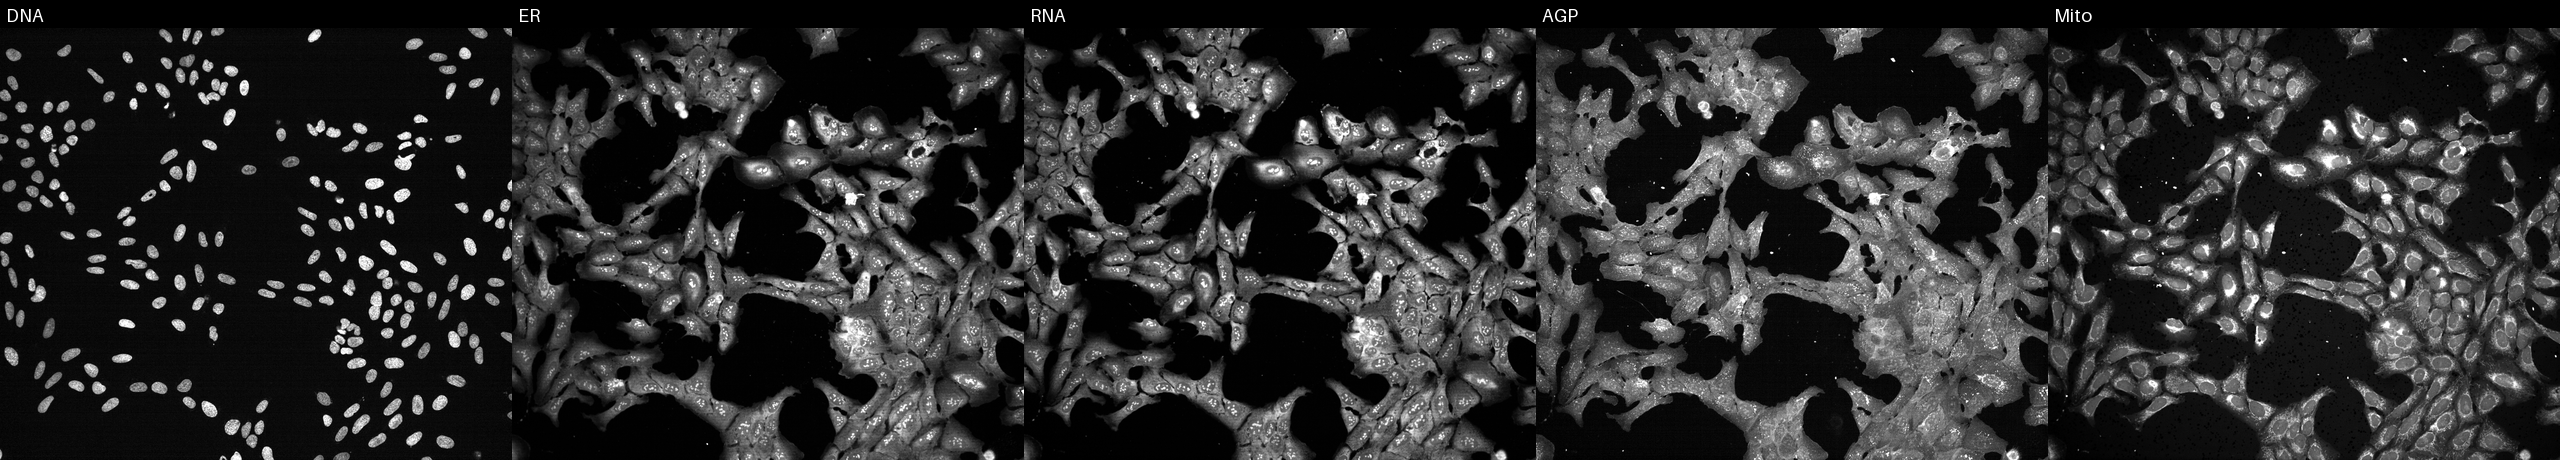
This image strip shows the five Cell Painting channels for a single field of U2OS cells following CRISPR knockout of PDE6H (JUMP id JCP2022_805000). The five panels, left to right, show Hoechst 33342, concanavalin A, SYTO 14, phalloidin and WGA, MitoTracker.